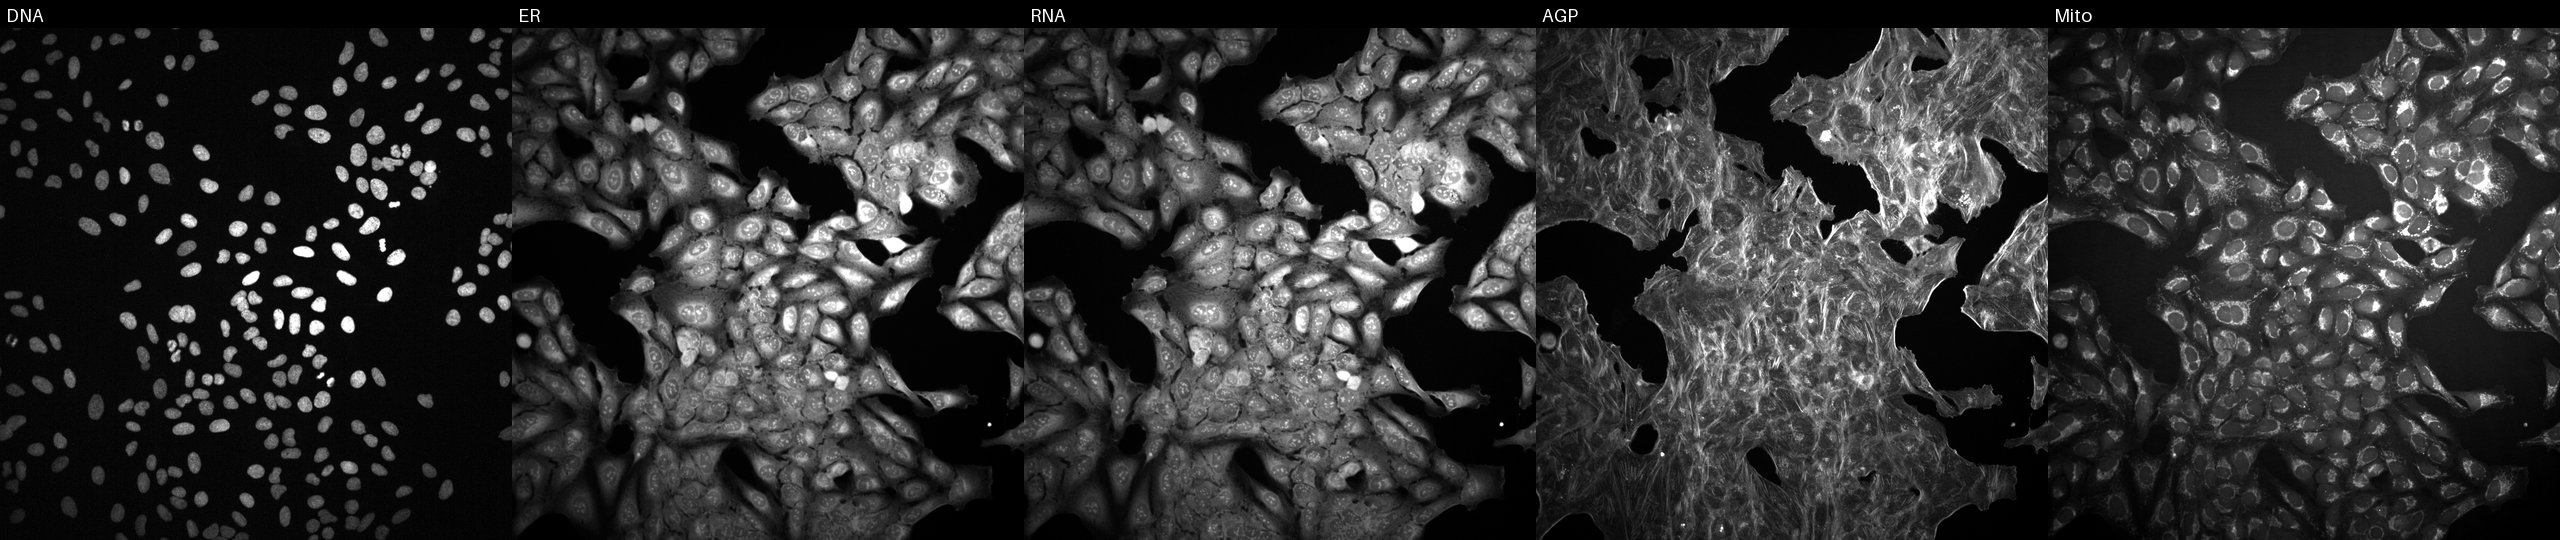
Panels show, left to right, Hoechst 33342, concanavalin A, SYTO 14, phalloidin and WGA, MitoTracker. U2OS osteosarcoma cells treated with a small-molecule compound (InChIKey SGRYPYWGNKJSDL-UHFFFAOYSA-N) [SMILES: CC(C)c1ccc2oc3[nH]c(=N)c(C(=O)O)cc3c(=O)c2c1]. Cell Painting assay, JUMP-CP dataset.